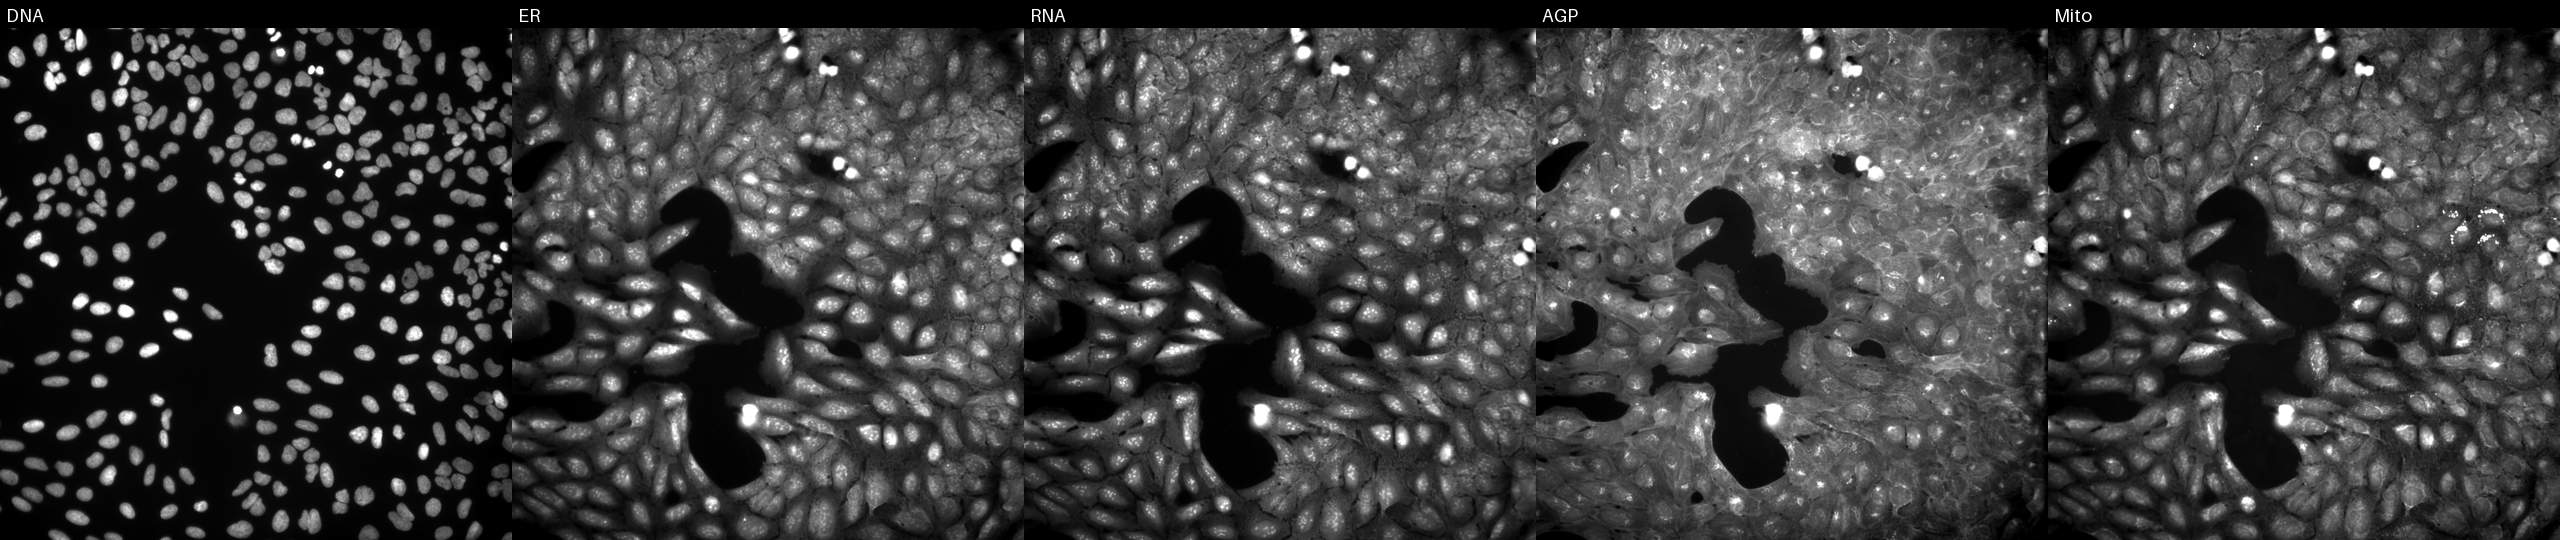
Channels (left→right): DNA, ER, RNA, AGP, and Mito. U2OS osteosarcoma cells exposed to a small-molecule compound (JUMP id JCP2022_068637). Cell Painting assay, JUMP-CP dataset. Source 9, plate GR00003382, well G39.